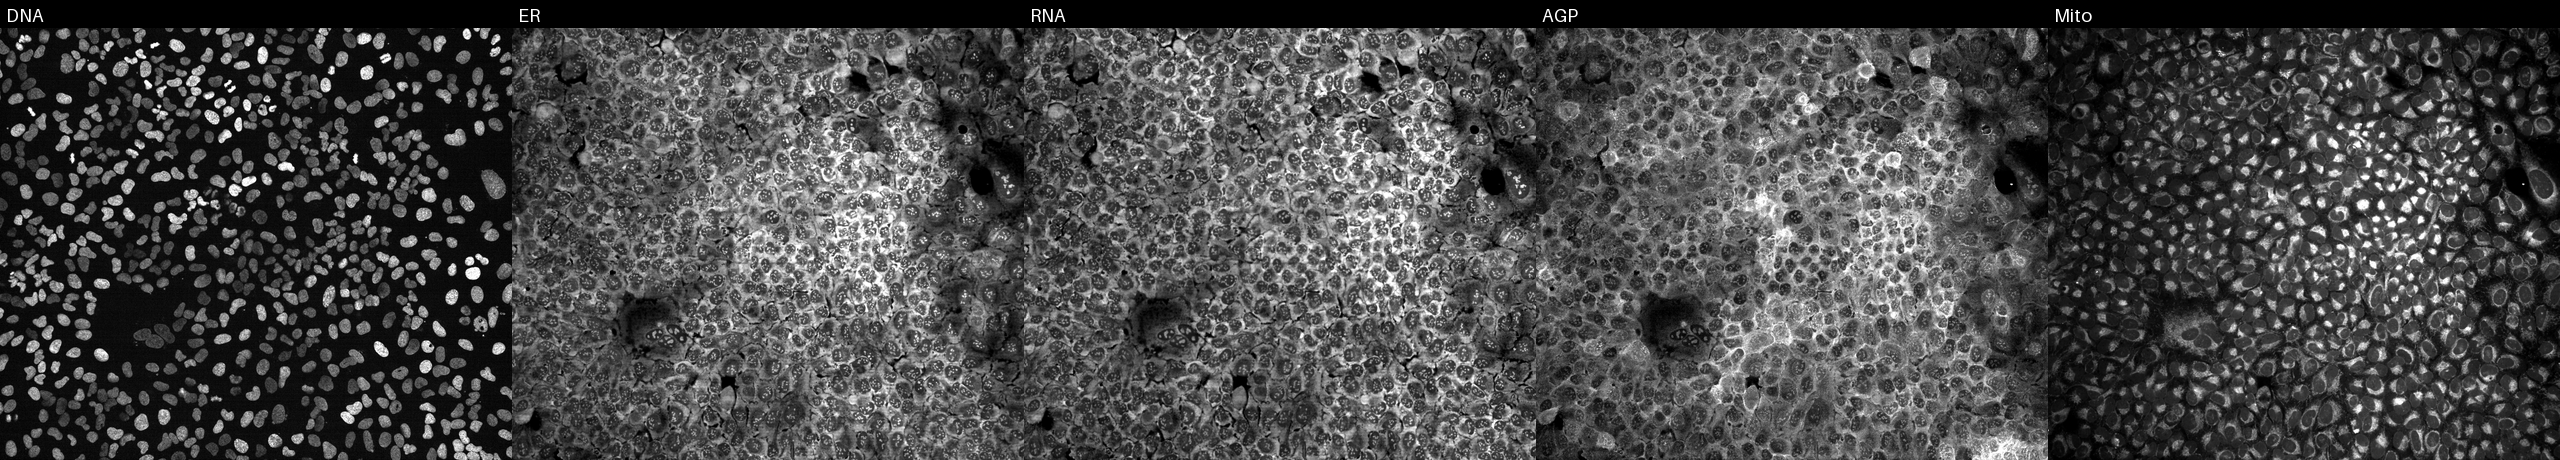
JUMP Cell Painting — CRISPR plate. U2OS cells with SLC6A12 knocked out by CRISPR. The five panels, left to right, show DNA (nuclei); ER (endoplasmic reticulum); RNA (nucleoli and cytoplasmic RNA); AGP (actin cytoskeleton, Golgi, and plasma membrane); Mito (mitochondria). Source 13, plate CP-CC9-R4-03, well H07.